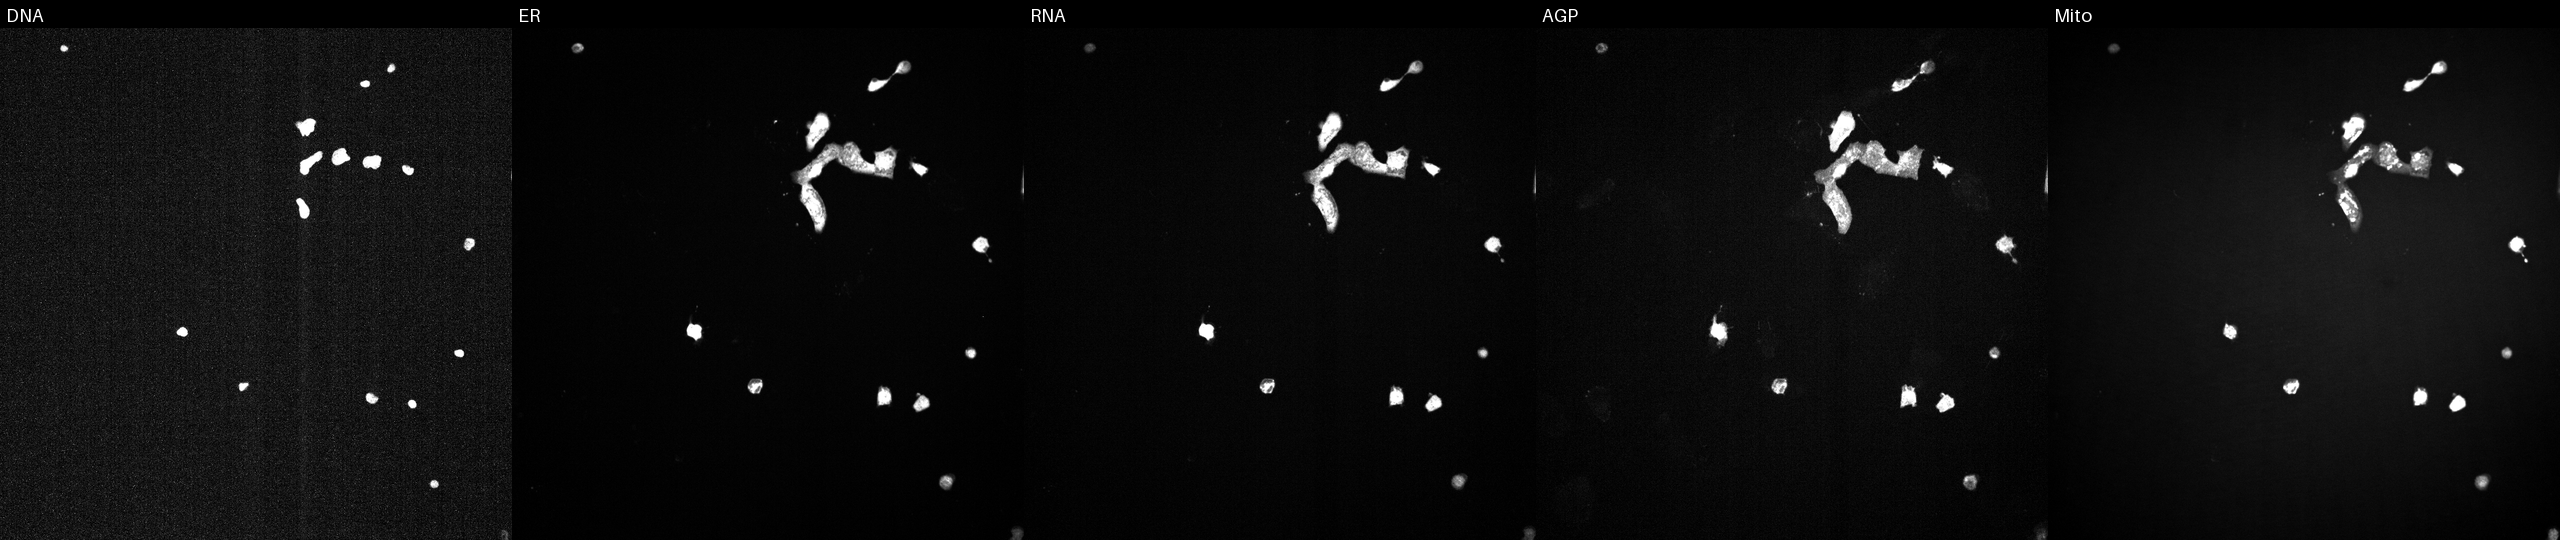
Five-channel Cell Painting image of U2OS cells perturbed with a small-molecule compound (InChIKey NQQBNZBOOHHVQP-UHFFFAOYSA-N) [SMILES: N=c1[nH]nc(Sc2ncc([N+](=O)[O-])s2)s1] (JUMP id JCP2022_060734). Channels (left→right): DNA (nuclei); ER (endoplasmic reticulum); RNA (nucleoli and cytoplasmic RNA); AGP (actin cytoskeleton, Golgi, and plasma membrane); Mito (mitochondria).